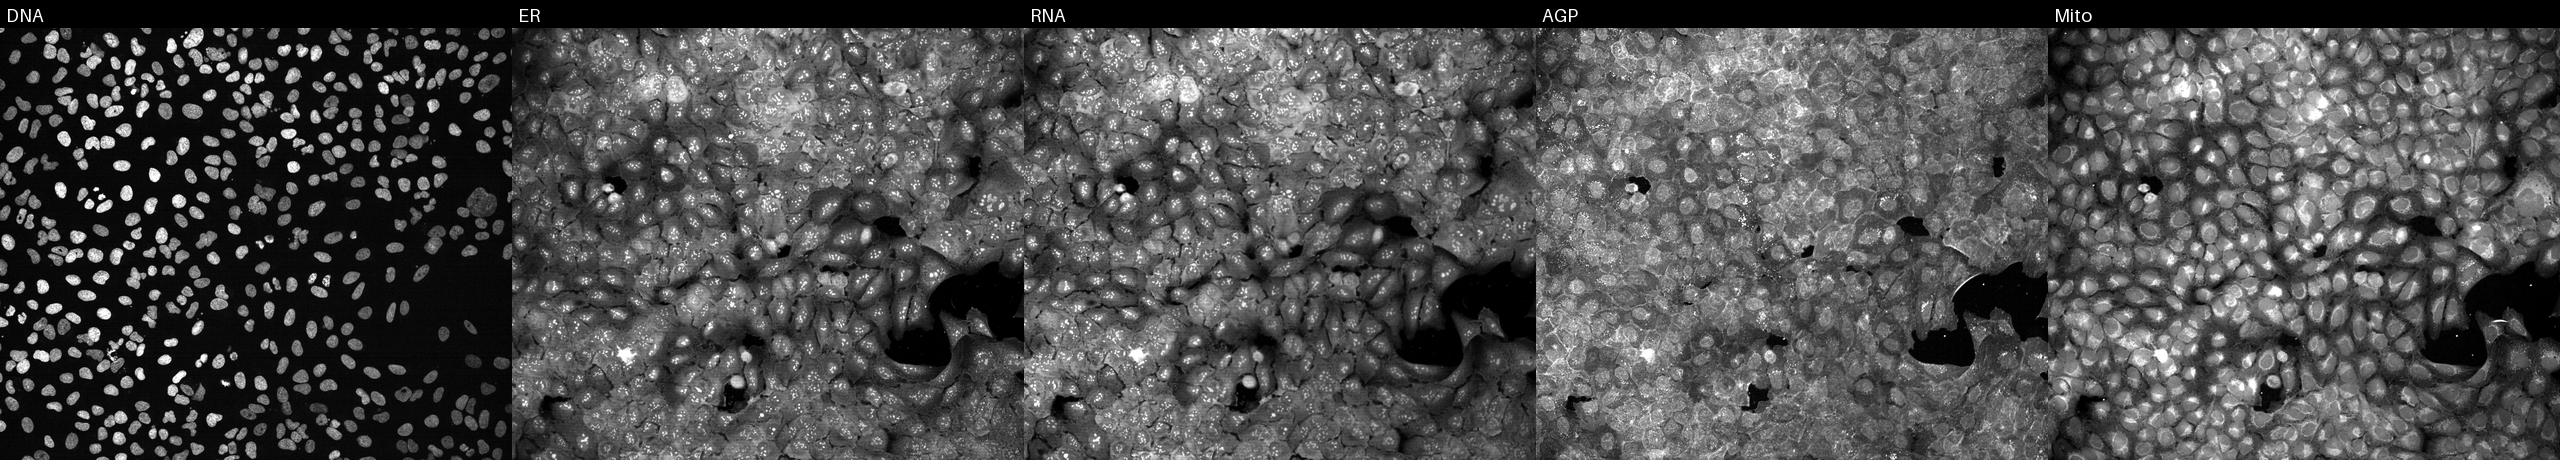
This image strip shows the five Cell Painting channels for a single field of U2OS cells CRISPR-edited to disrupt B3GNT9 (JUMP id JCP2022_800787). Channels (left→right): DNA, ER, RNA, AGP, and Mito. Source 13, plate CP-CC9-R1-01, well C18.